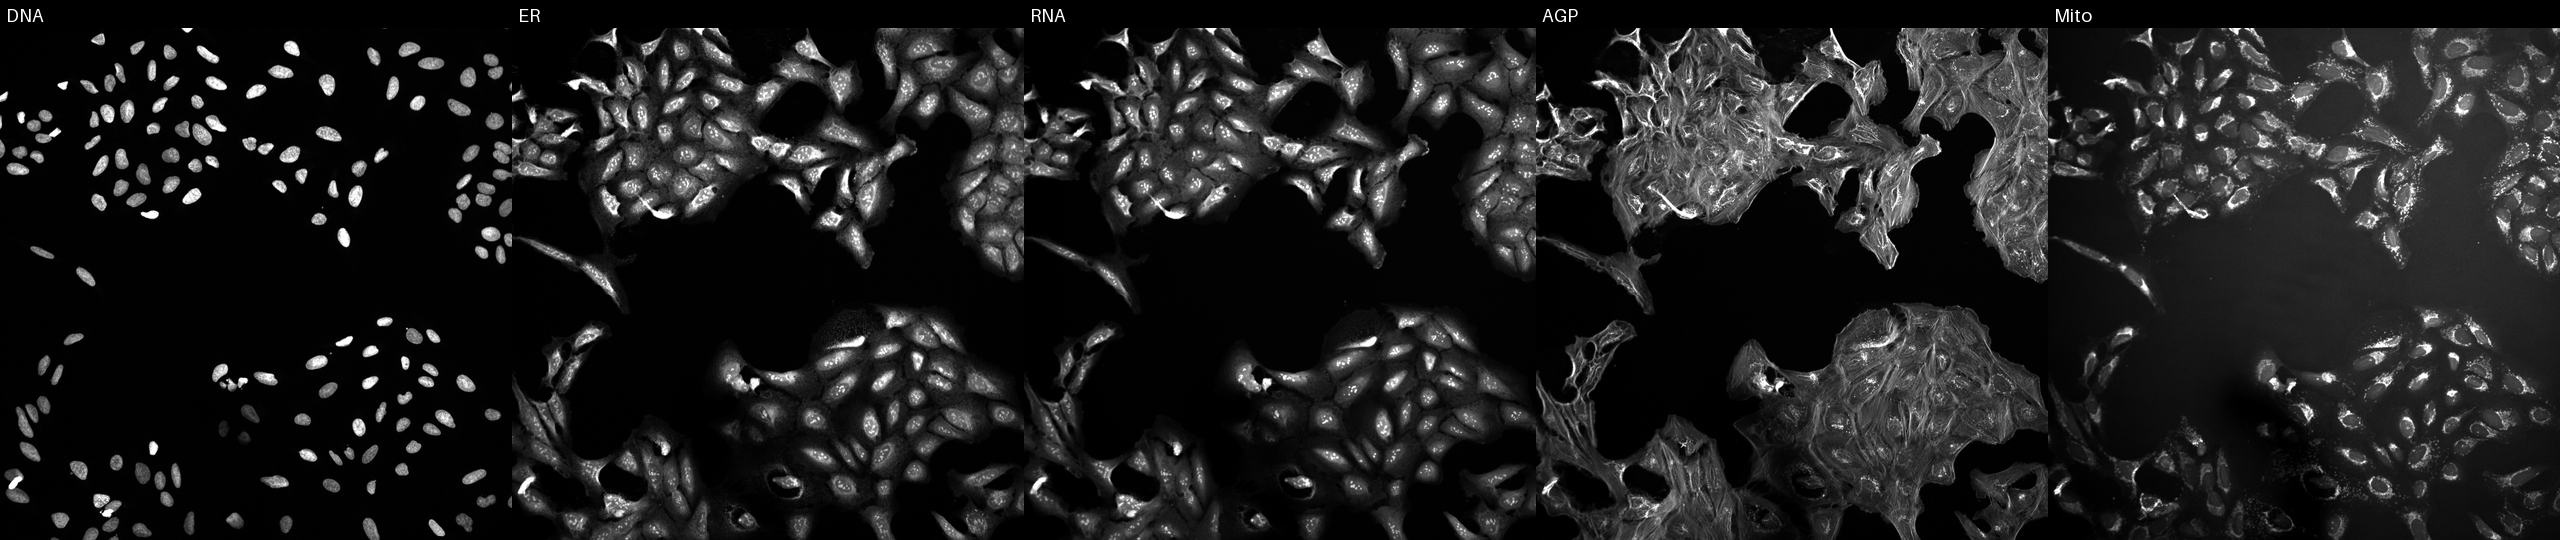
JUMP Cell Painting — TARGET2 plate. U2OS cells exposed to DMSO alone as a negative control (JUMP id JCP2022_033924). From left to right: DNA, ER, RNA, AGP, and Mito. Source 10, plate Dest210726-160150, well G19.